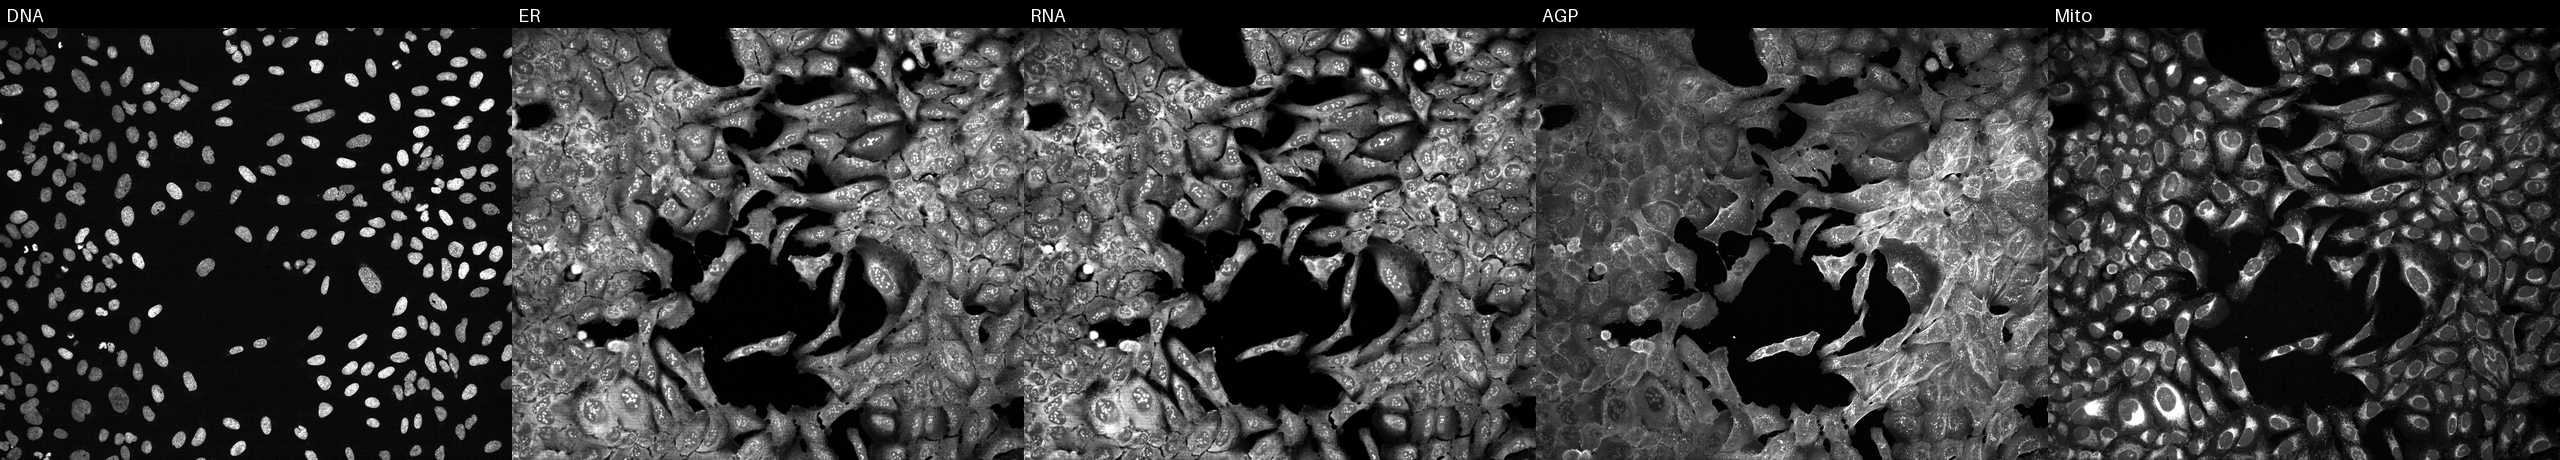
High-content fluorescence microscopy (Cell Painting). Cell line: U2OS. Perturbation: with ECE1 knocked out by CRISPR. Panels show, left to right, Hoechst 33342, concanavalin A, SYTO 14, phalloidin and WGA, MitoTracker.